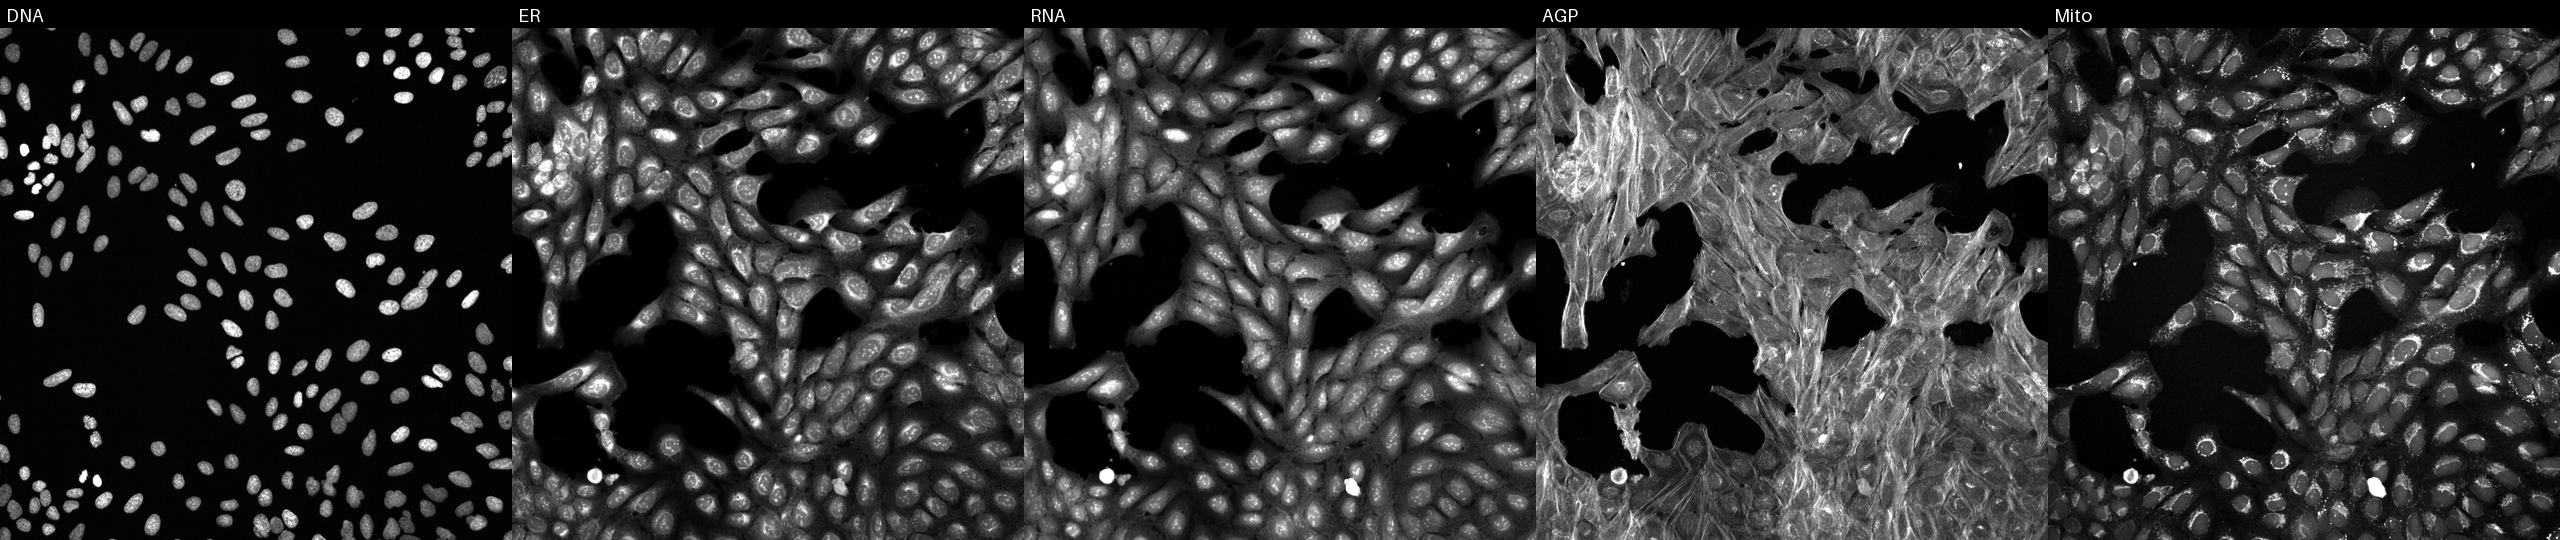
U2OS cells, Cell Painting assay, exposed to a small-molecule compound (InChIKey UCAGLBKTLXCODC-UHFFFAOYSA-N). From left to right: DNA, ER, RNA, AGP, and Mito. Each panel is percentile-stretched 16-bit fluorescence. Source 6, plate 110000293093, well K03.